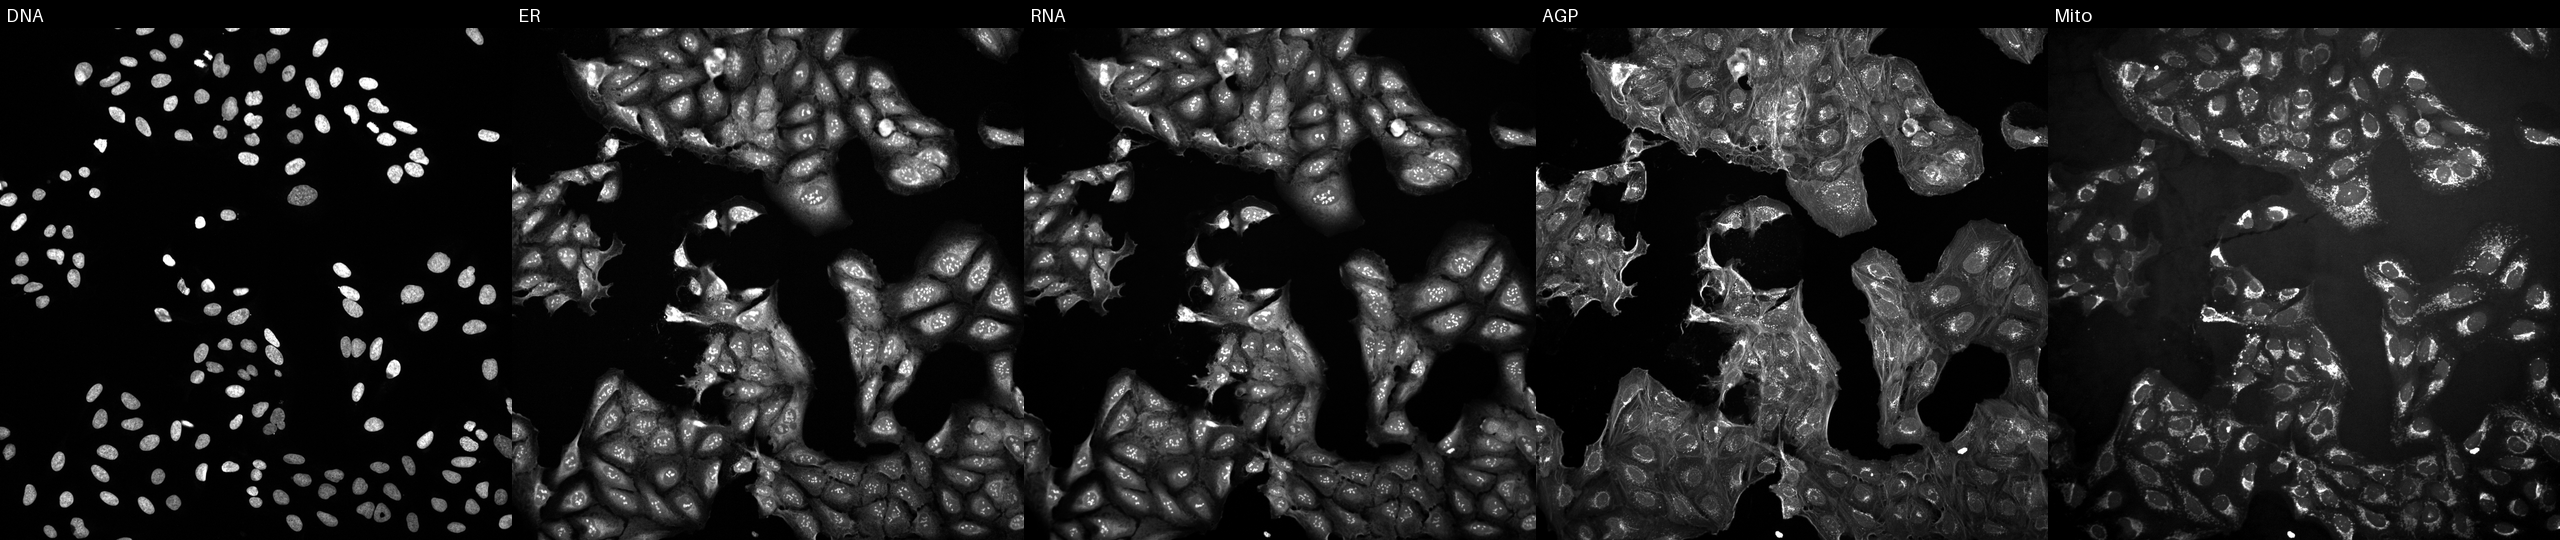
Five-channel Cell Painting image of U2OS cells untreated (empty-well control) (JUMP id JCP2022_999999). Panels show, left to right, Hoechst 33342, concanavalin A, SYTO 14, phalloidin and WGA, MitoTracker.